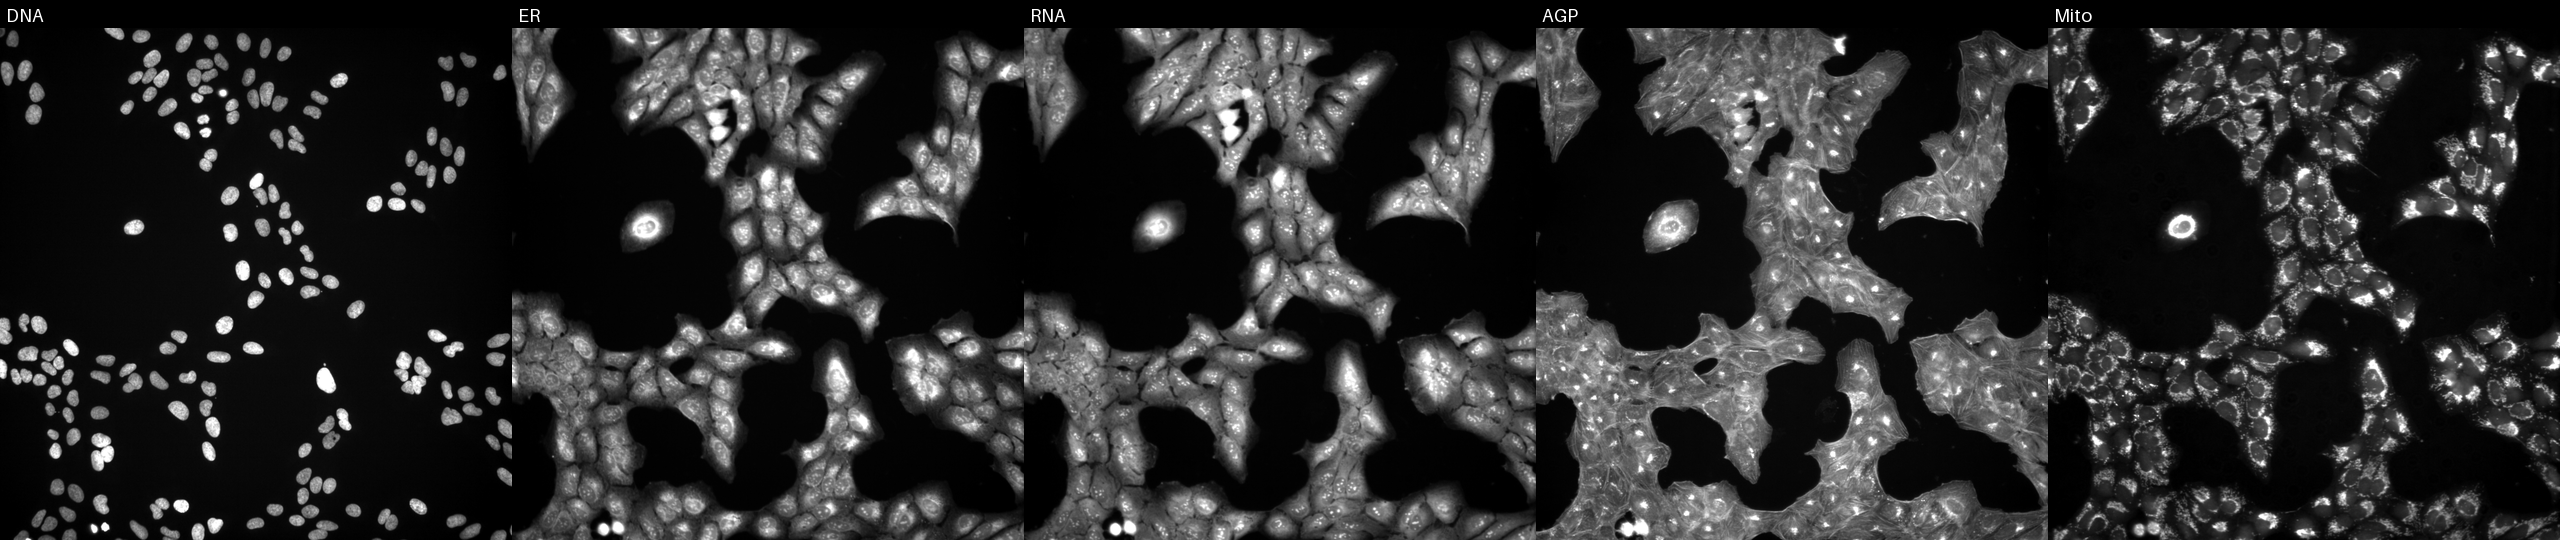
High-content fluorescence microscopy (Cell Painting). Cell line: U2OS. Perturbation: exposed to a small-molecule compound [SMILES: Cc1nc2c([nH]1)-c1ccccc1N(C(=O)c1ccc(NC(=O)c3ccccc3-c3ccccc3)cc1)CC2]. Panels show, left to right, DNA, ER, RNA, AGP, and Mito.